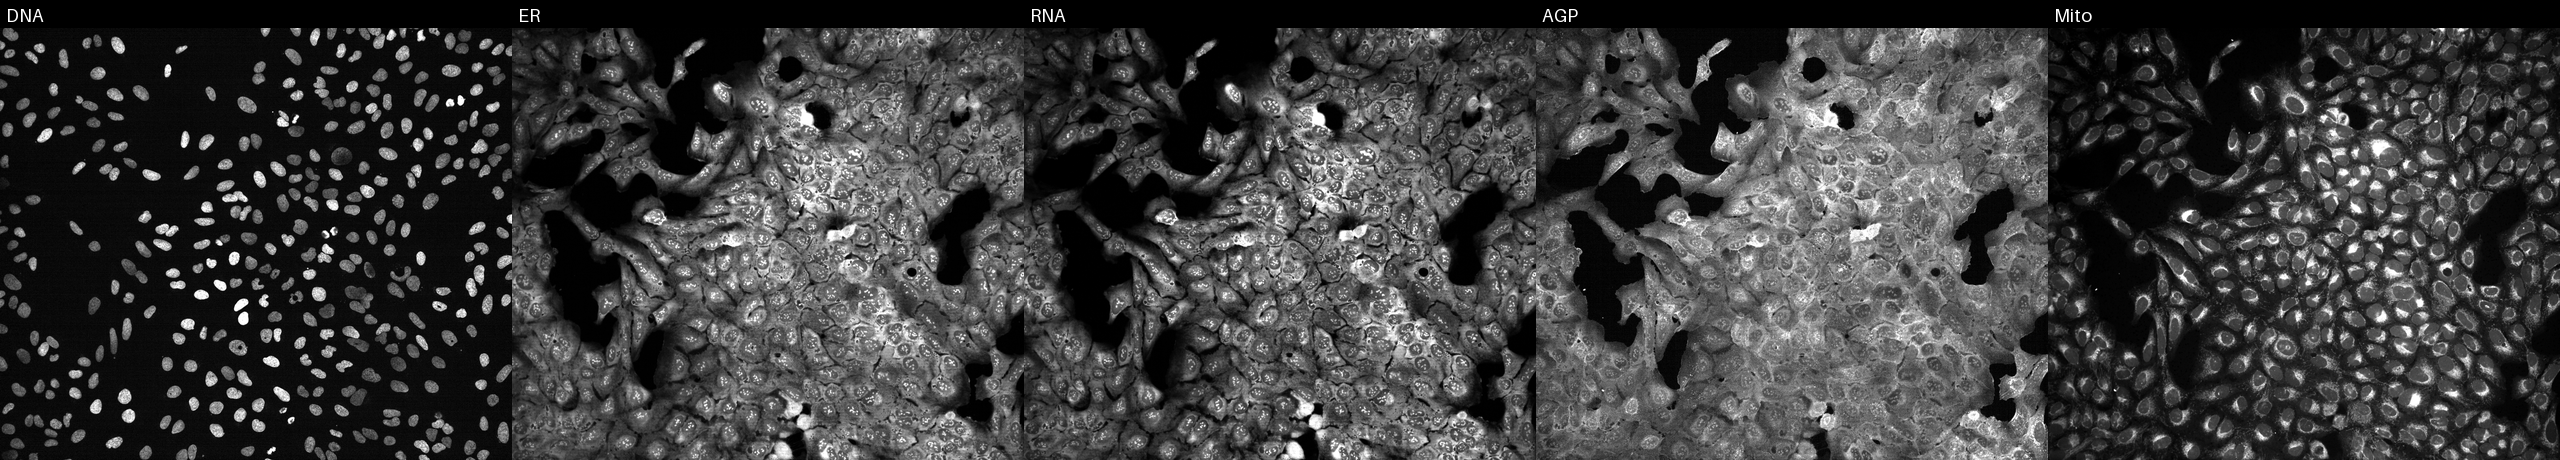
JUMP Cell Painting — CRISPR plate. U2OS cells CRISPR-edited to disrupt HBS1L. Panels show, left to right, DNA (nuclei); ER (endoplasmic reticulum); RNA (nucleoli and cytoplasmic RNA); AGP (actin cytoskeleton, Golgi, and plasma membrane); Mito (mitochondria). Source 13, plate CP-CC9-R3-02, well H13.